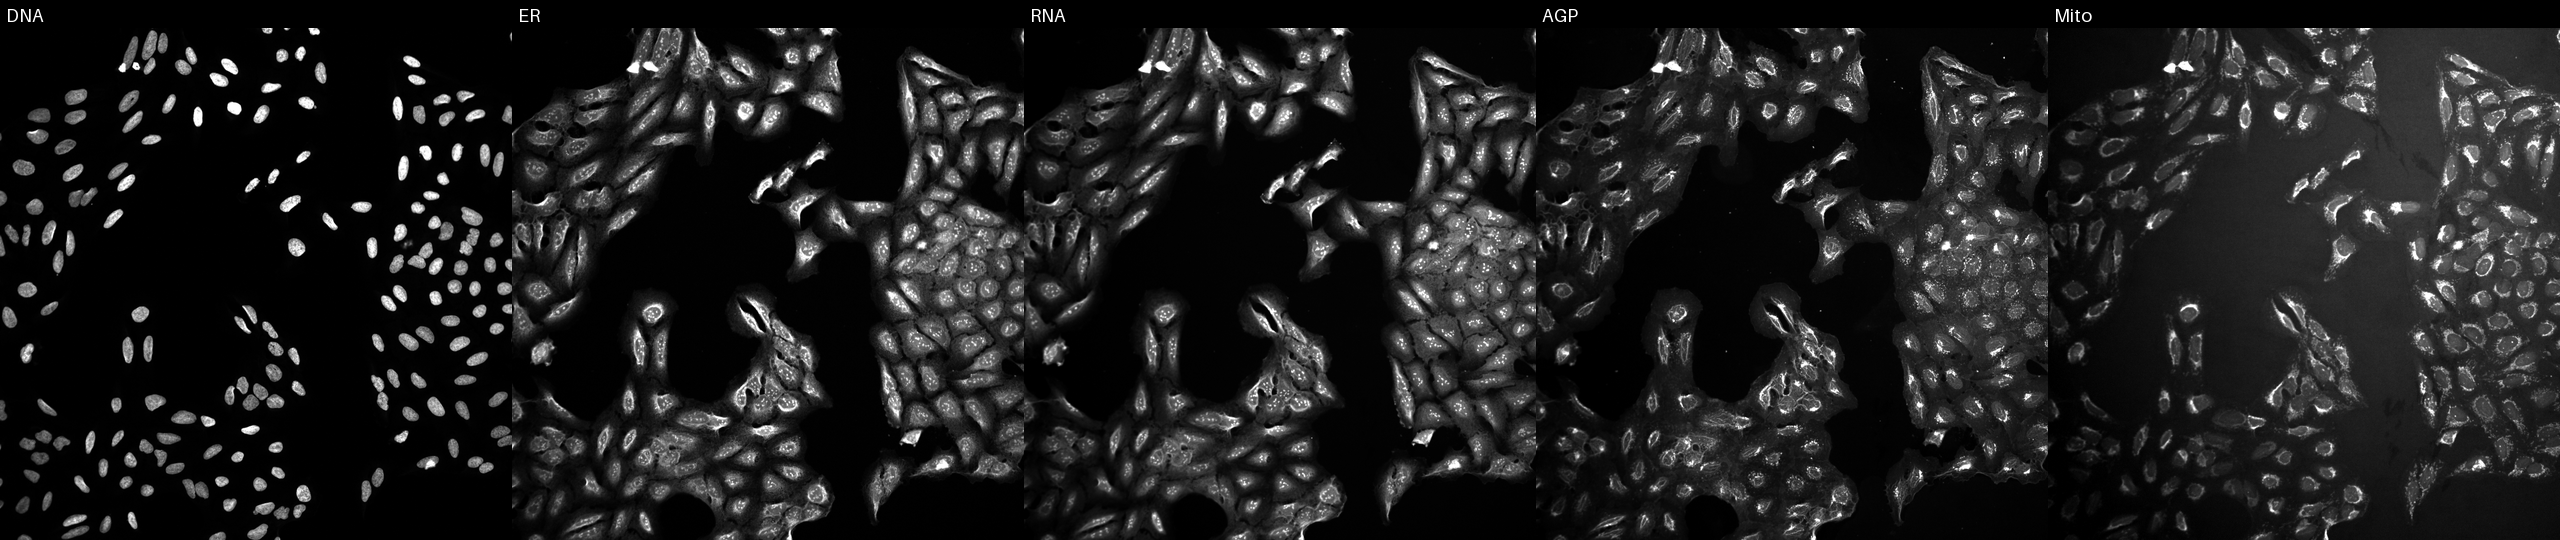
U2OS cells, Cell Painting assay, perturbed with a small-molecule compound (InChIKey UZDORQWMYRRLQV-UHFFFAOYSA-N) (JUMP id JCP2022_092464). From left to right: DNA, ER, RNA, AGP, and Mito. Each panel is percentile-stretched 16-bit fluorescence. Source 10, plate Dest210803-153958, well E21.